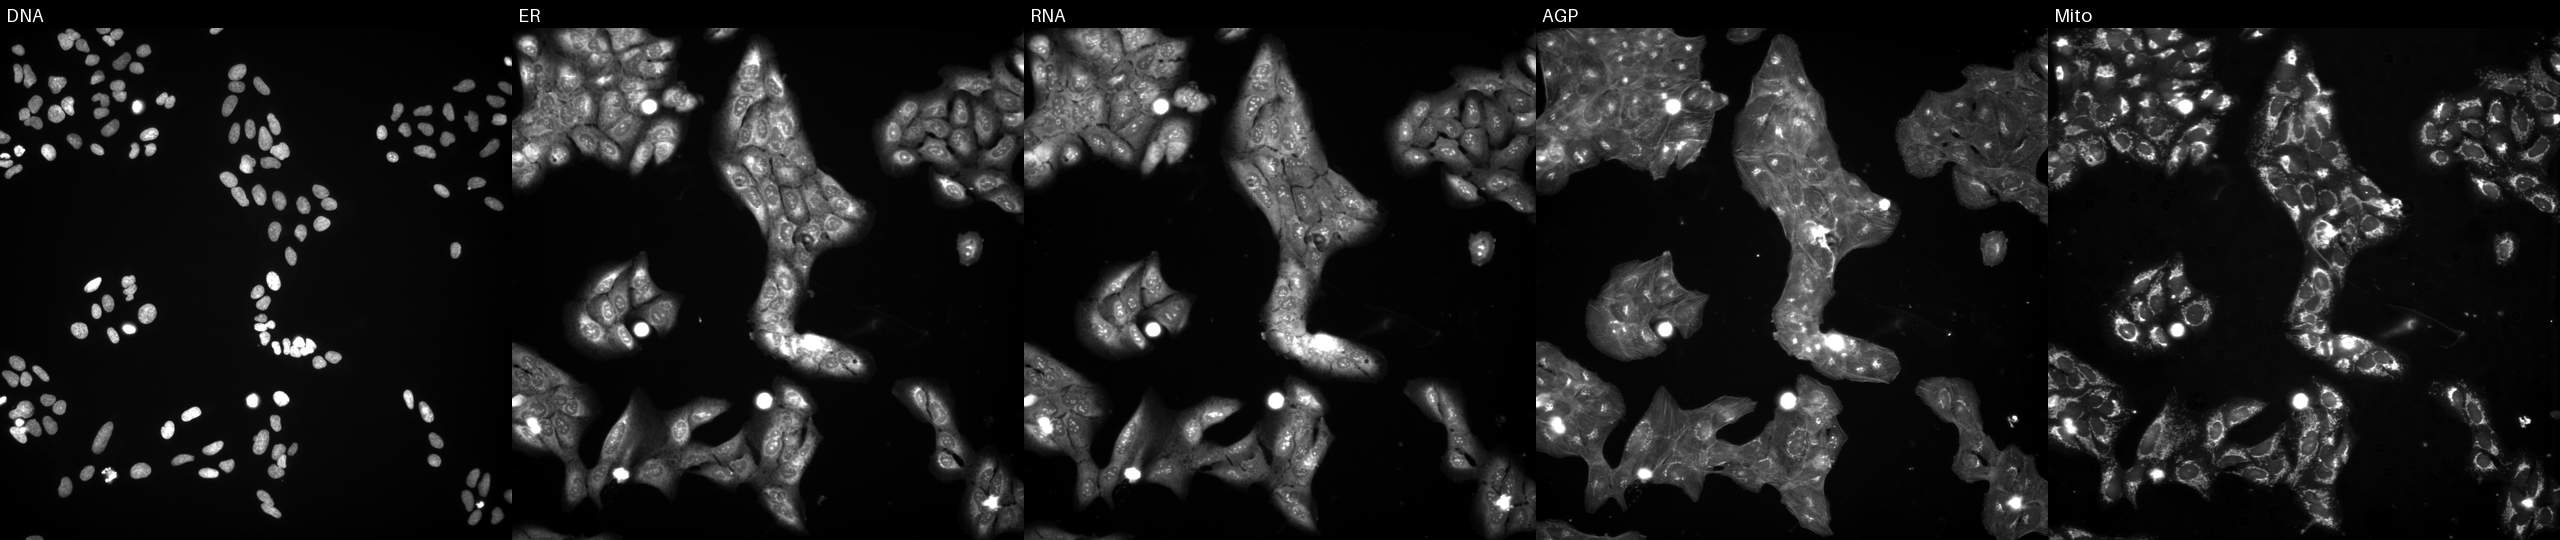
U2OS cells, Cell Painting assay, exposed to a small-molecule compound (InChIKey DHMTURDWPRKSOA-UHFFFAOYSA-N) (JUMP id JCP2022_015955). Panels show, left to right, Hoechst 33342, concanavalin A, SYTO 14, phalloidin and WGA, MitoTracker. Each panel is percentile-stretched 16-bit fluorescence. Source 3, plate JCPQC052, well N08.